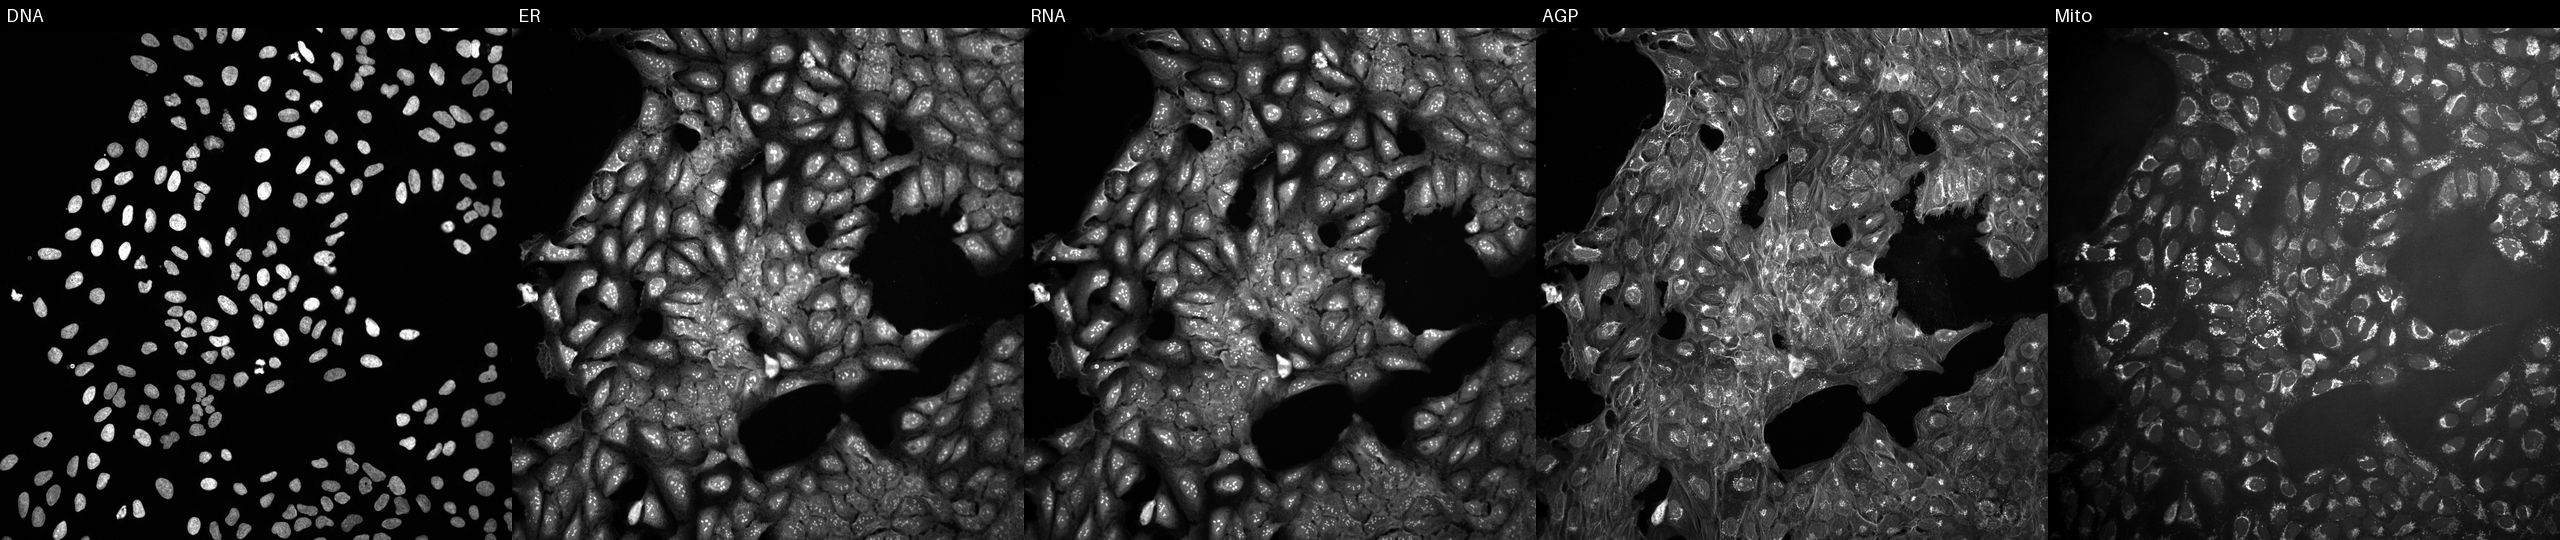
Channels (left→right): Hoechst 33342, concanavalin A, SYTO 14, phalloidin and WGA, MitoTracker. U2OS osteosarcoma cells in an empty control well (no perturbation). Cell Painting assay, JUMP-CP dataset. Source 10, plate Dest210531-152149, well J14.